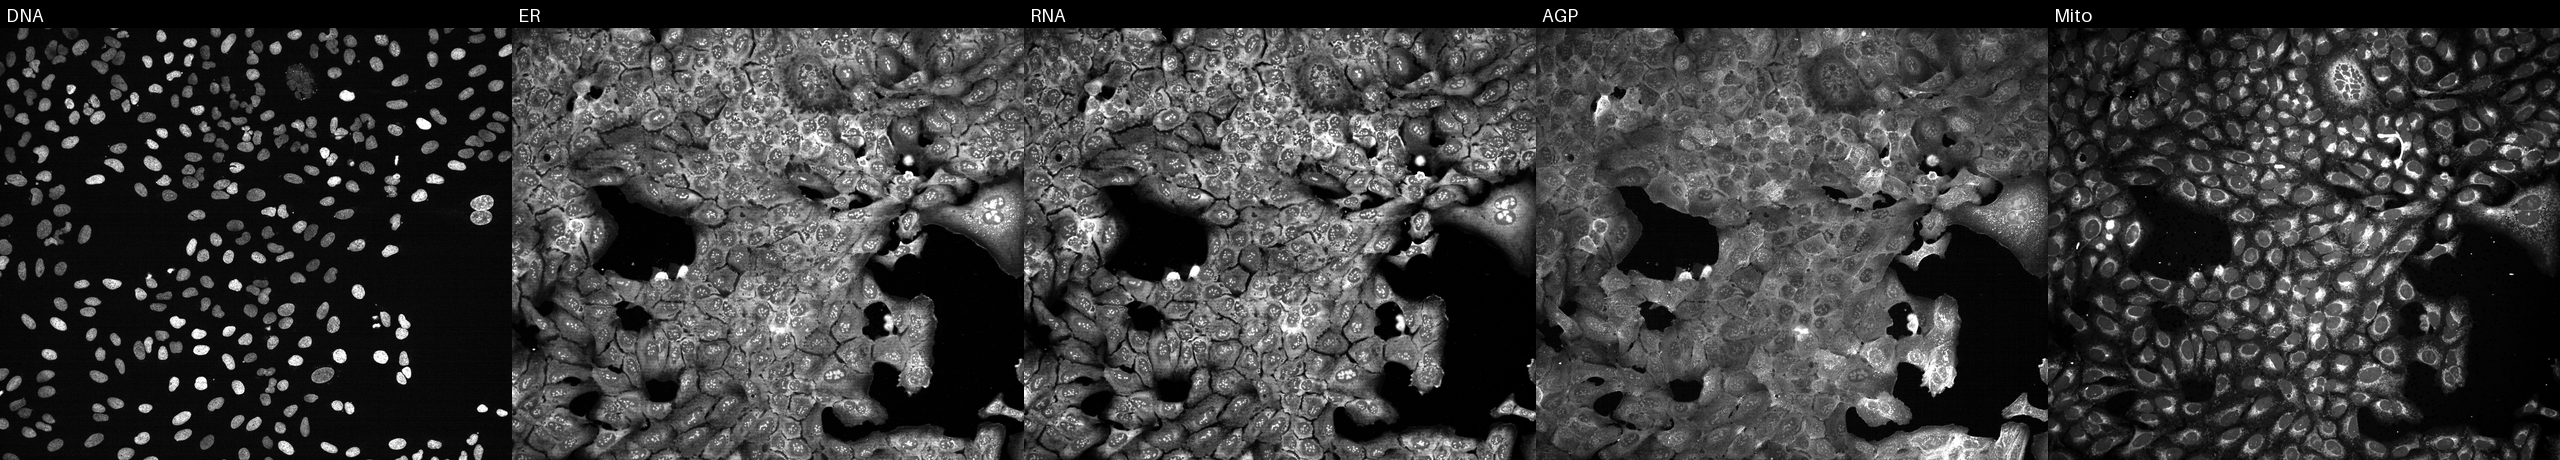
JUMP Cell Painting — CRISPR plate. U2OS cells following CRISPR knockout of SLC29A3 (JUMP id JCP2022_806482). From left to right: DNA (nuclei); ER (endoplasmic reticulum); RNA (nucleoli and cytoplasmic RNA); AGP (actin cytoskeleton, Golgi, and plasma membrane); Mito (mitochondria).